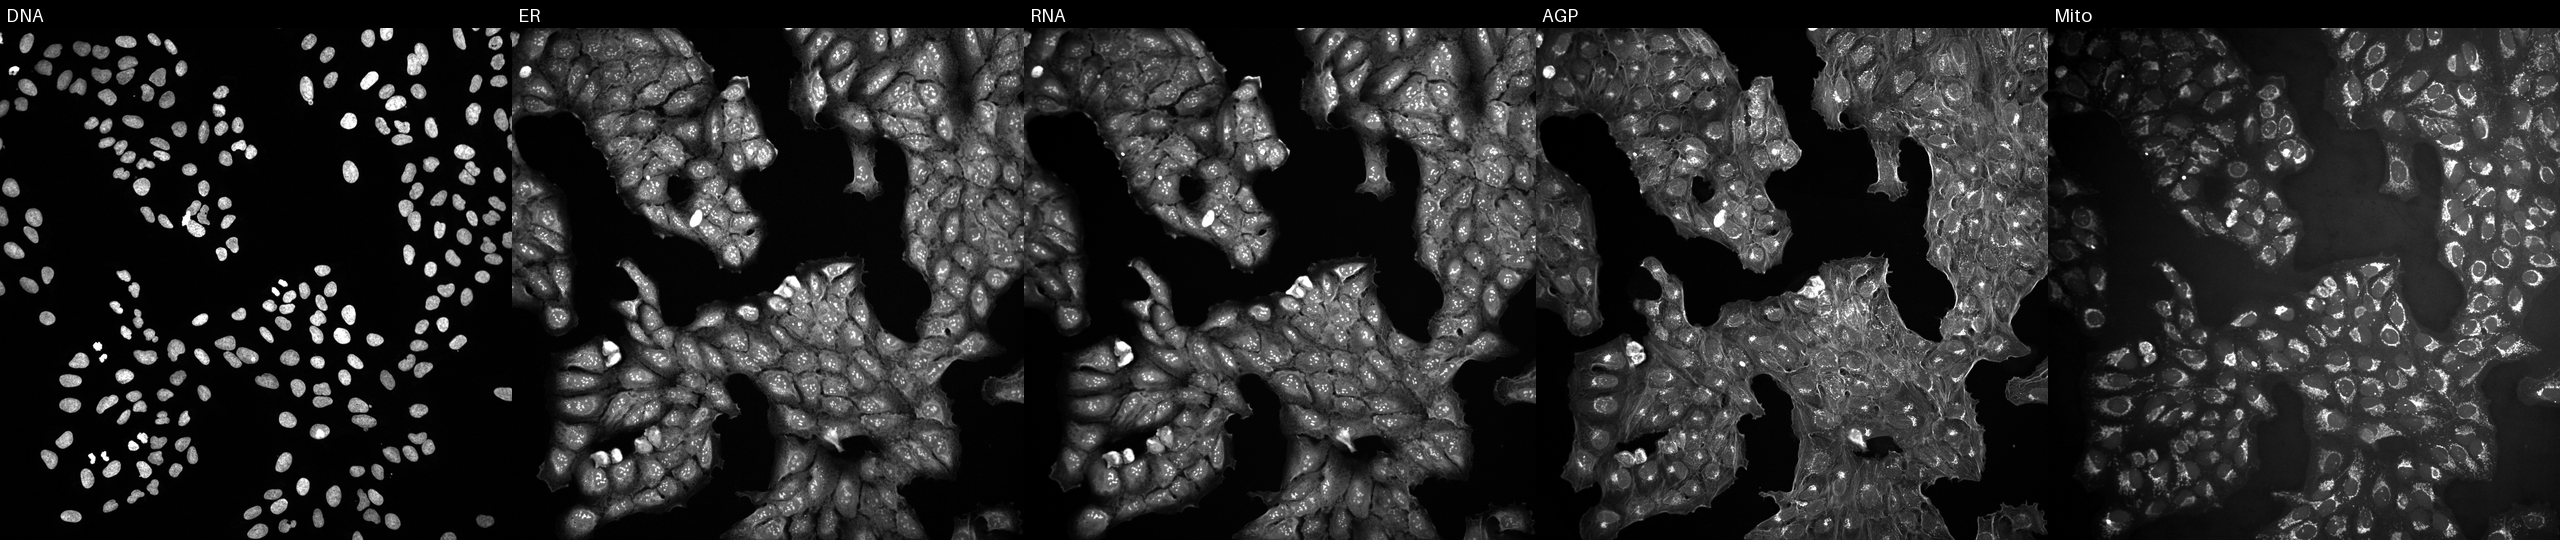
High-content fluorescence microscopy (Cell Painting). Cell line: U2OS. Perturbation: in an empty control well (no perturbation). From left to right: Hoechst 33342, concanavalin A, SYTO 14, phalloidin and WGA, MitoTracker.